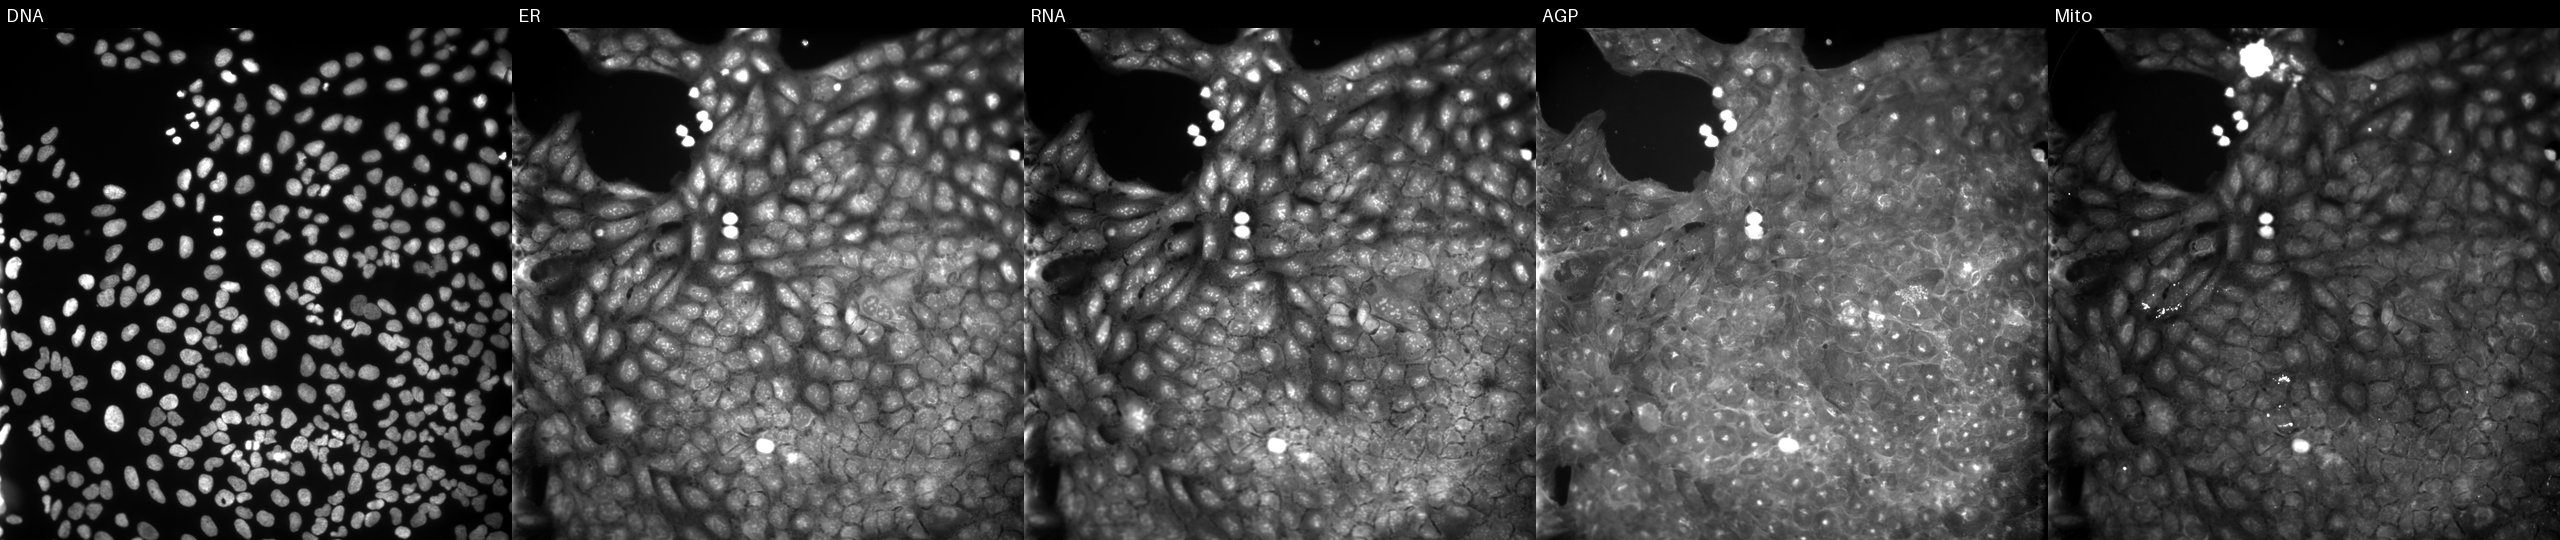
From left to right: Hoechst 33342, concanavalin A, SYTO 14, phalloidin and WGA, MitoTracker. U2OS osteosarcoma cells perturbed with a small-molecule compound (InChIKey WZGGLUQLQCFCGG-UHFFFAOYSA-N) [SMILES: CC(C)CC(=O)NC(=S)N1CCN(c2ccc([N+](=O)[O-])cc2Cl)CC1] (JUMP id JCP2022_102148). Cell Painting assay, JUMP-CP dataset.